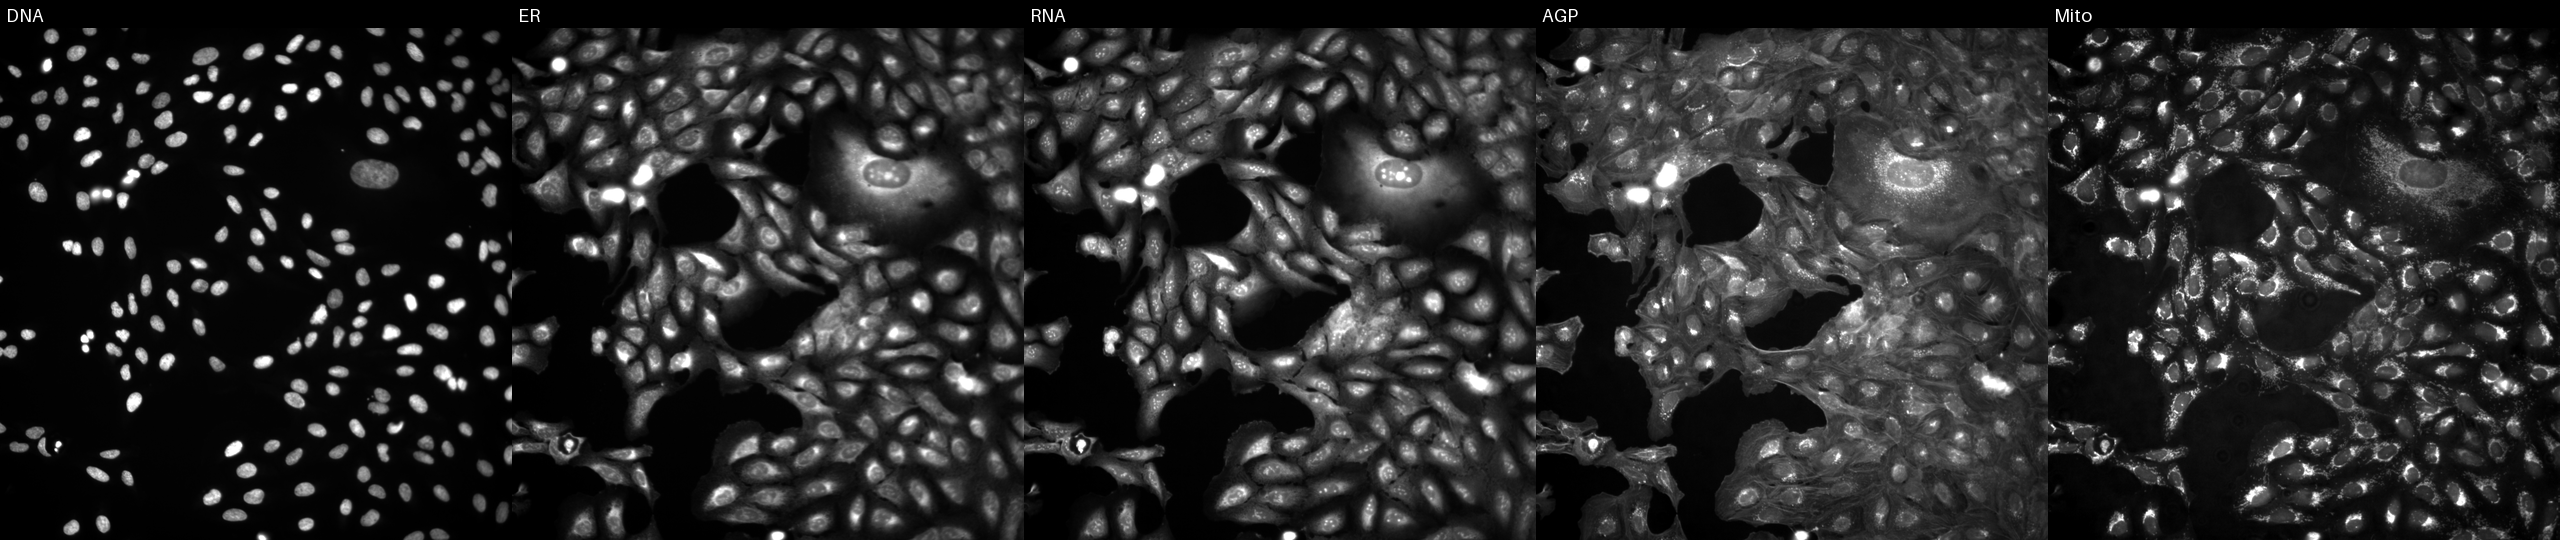
U2OS cells, Cell Painting assay, in an empty control well (no perturbation). The five panels, left to right, show DNA, ER, RNA, AGP, and Mito. Each panel is percentile-stretched 16-bit fluorescence. Source 4, plate BR00124793, well H24.